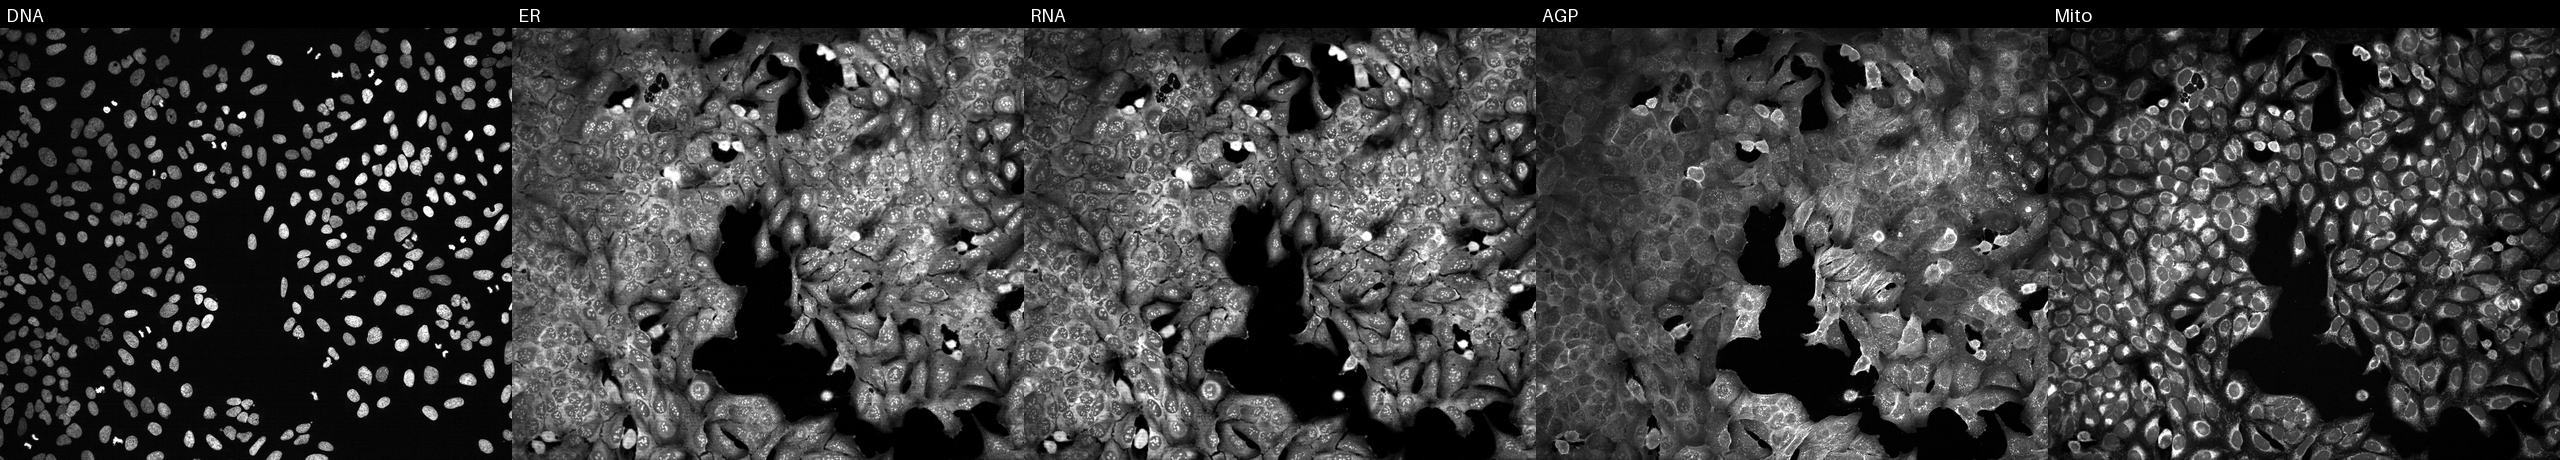
Five-channel Cell Painting image of U2OS cells CRISPR-edited to disrupt OMA1. From left to right: Hoechst 33342, concanavalin A, SYTO 14, phalloidin and WGA, MitoTracker. Source 13, plate CP-CC9-R6-19, well I14.